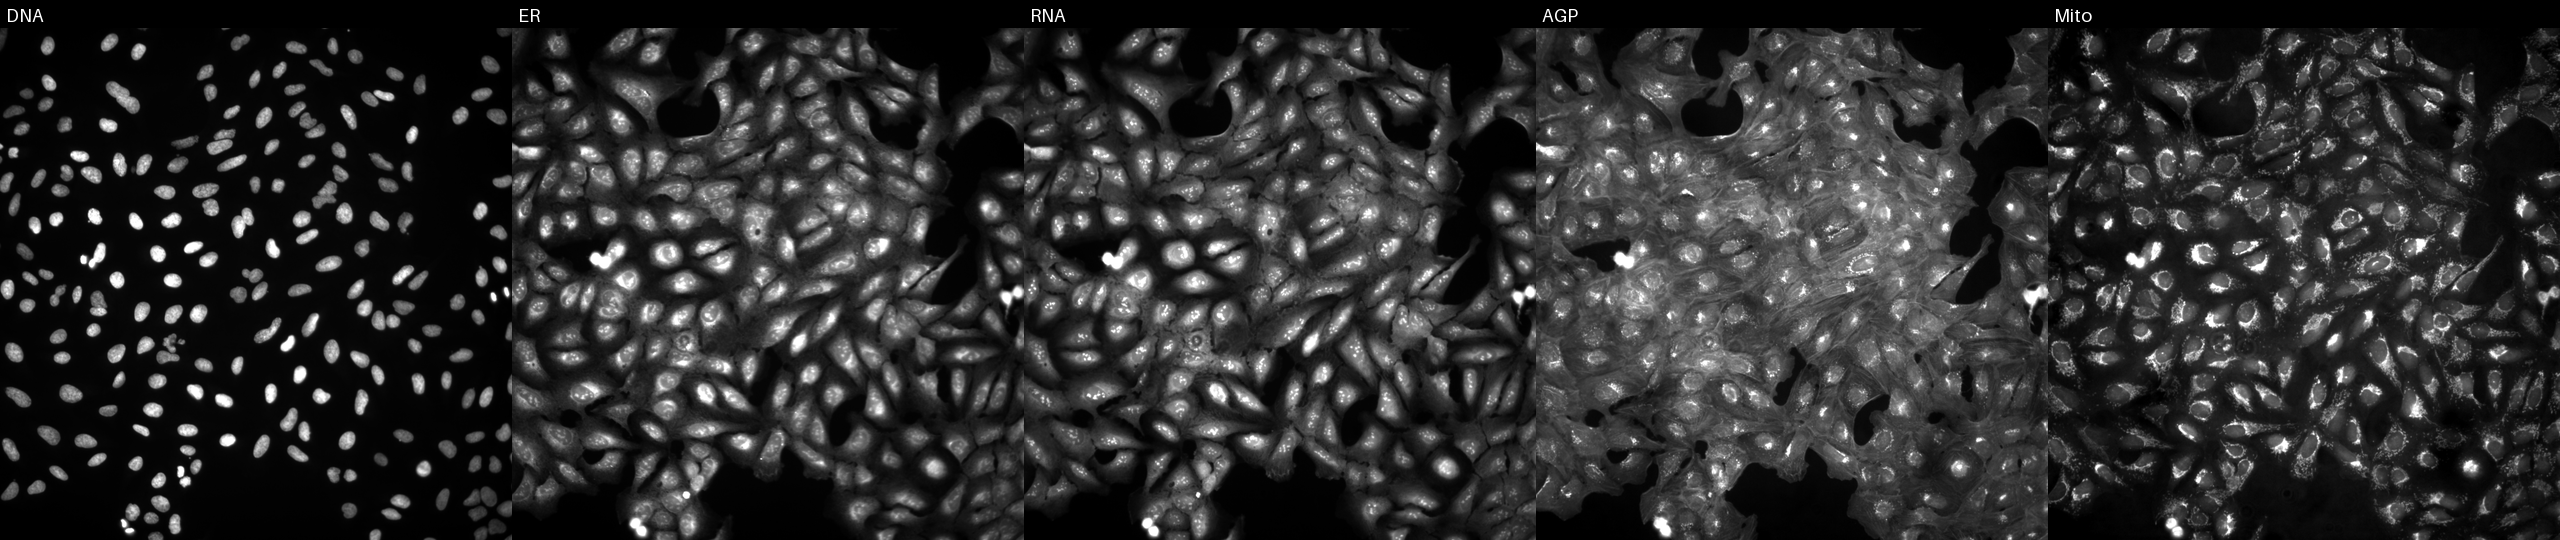
U2OS cells, Cell Painting assay, in an empty control well (no perturbation). From left to right: DNA, ER, RNA, AGP, and Mito. Each panel is percentile-stretched 16-bit fluorescence.